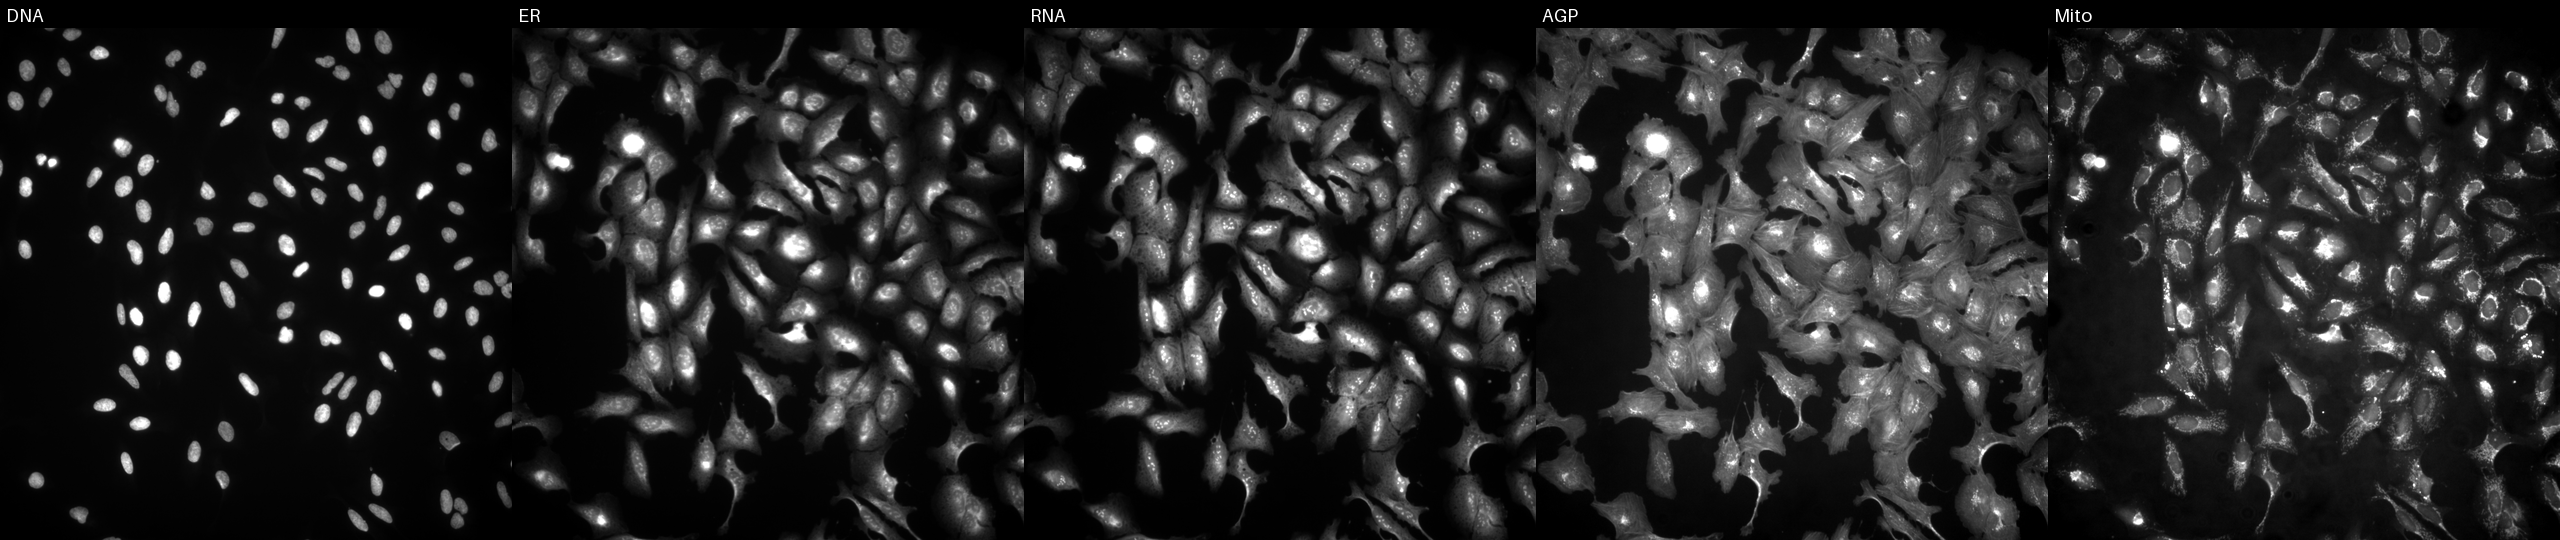
High-content fluorescence microscopy (Cell Painting). Cell line: U2OS. Perturbation: with DRG1 overexpressed (ORF). Panels show, left to right, DNA, ER, RNA, AGP, and Mito.